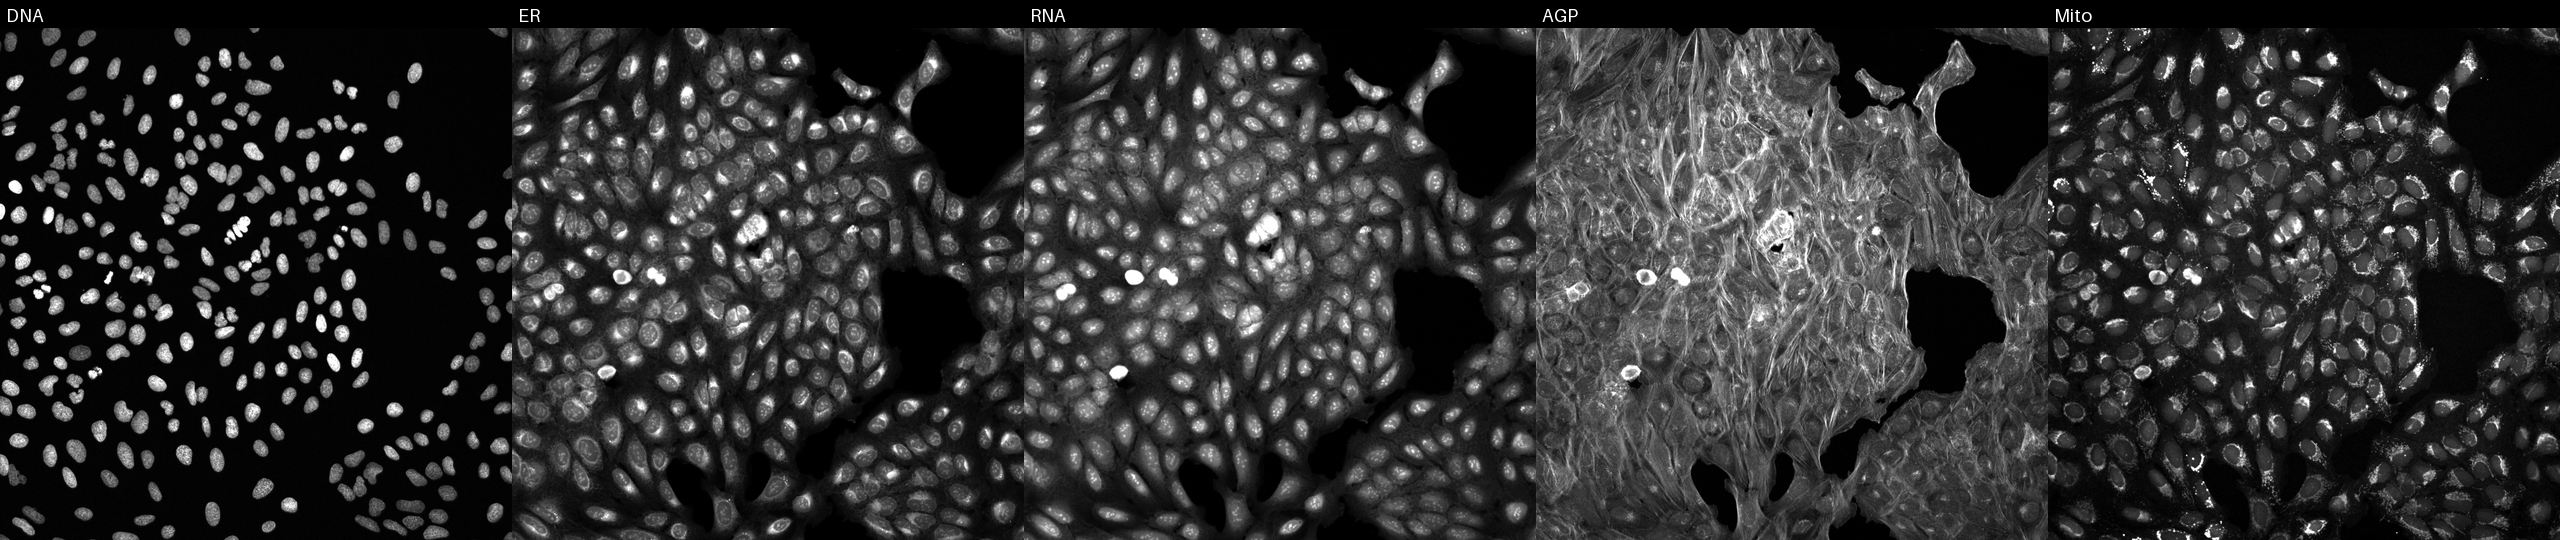
U2OS cells, Cell Painting assay, treated with a small-molecule compound [SMILES: O=C(Nc1cc(=O)[nH]c2nc(C(F)(F)F)nn12)c1ccccc1F] (JUMP id JCP2022_000663). The five panels, left to right, show Hoechst 33342, concanavalin A, SYTO 14, phalloidin and WGA, MitoTracker. Each panel is percentile-stretched 16-bit fluorescence.